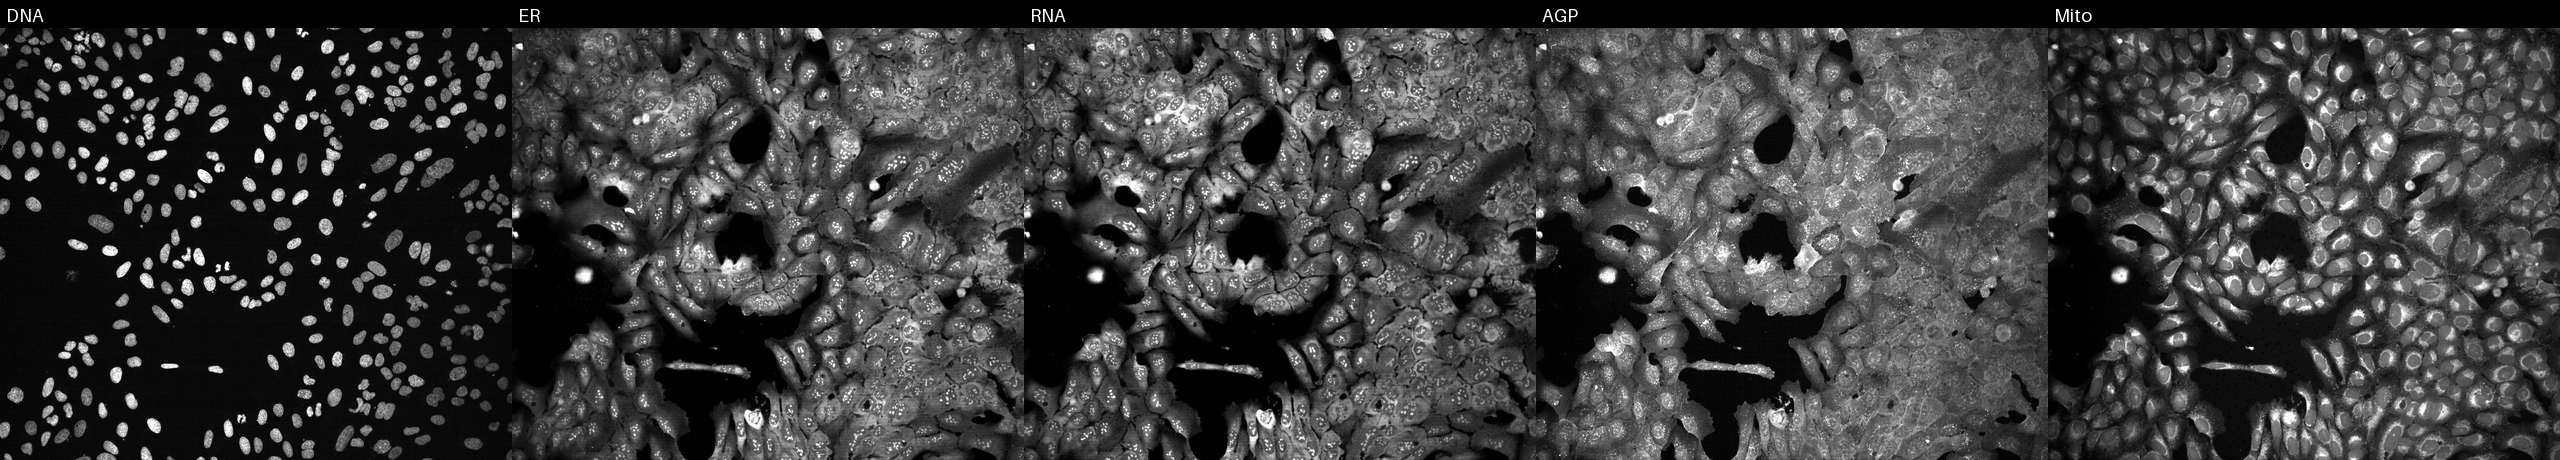
Five-channel Cell Painting image of U2OS cells CRISPR-edited to disrupt ELOVL6. Panels show, left to right, DNA (nuclei); ER (endoplasmic reticulum); RNA (nucleoli and cytoplasmic RNA); AGP (actin cytoskeleton, Golgi, and plasma membrane); Mito (mitochondria).